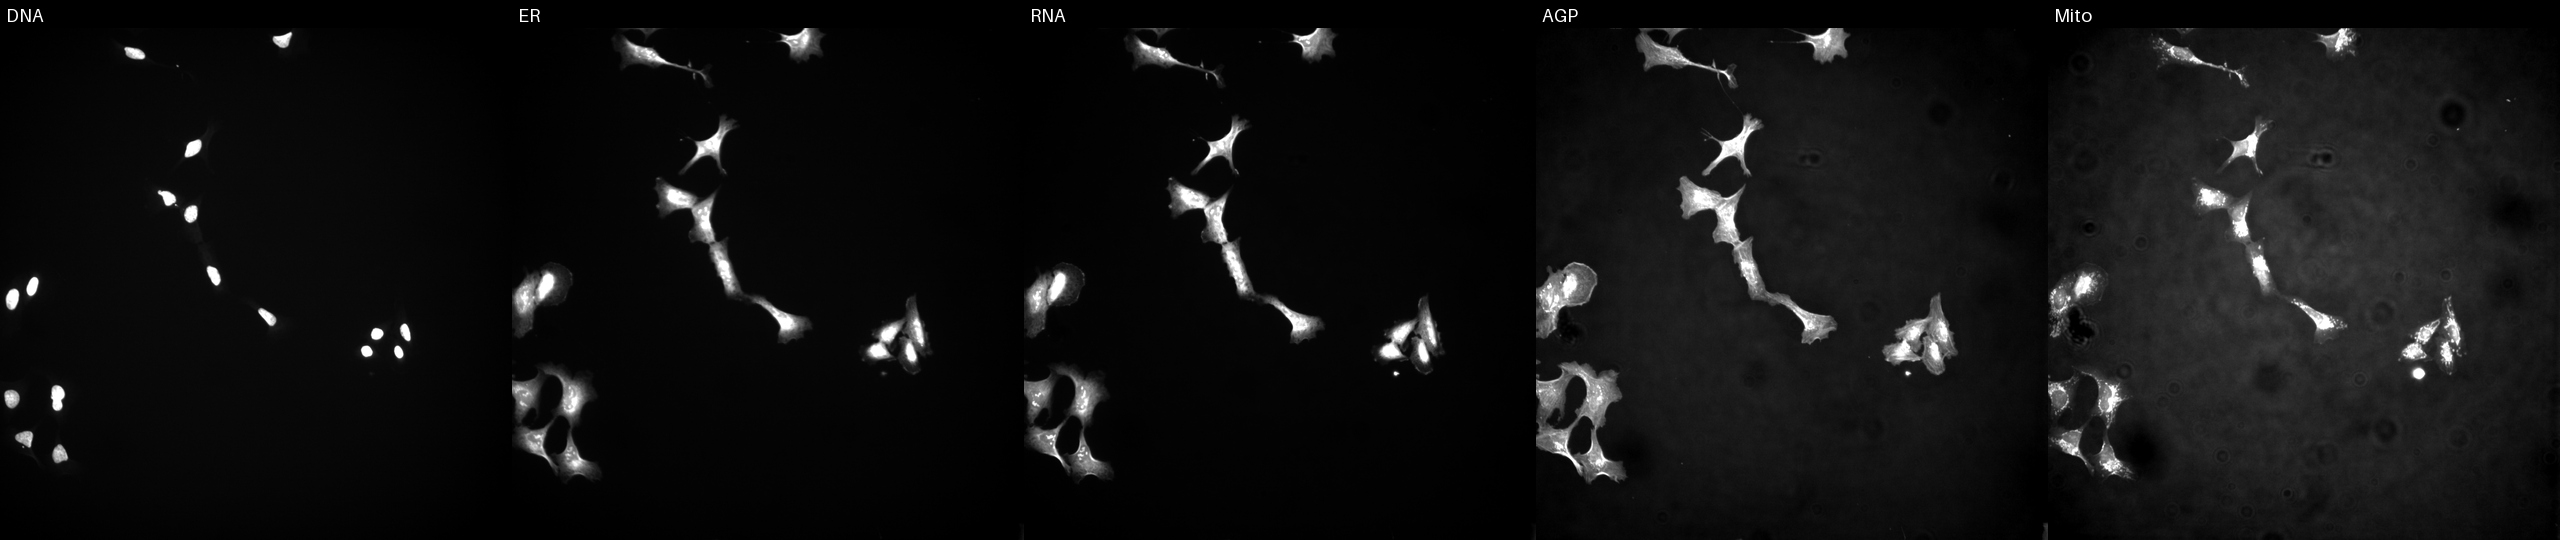
Channels (left→right): Hoechst 33342, concanavalin A, SYTO 14, phalloidin and WGA, MitoTracker. U2OS osteosarcoma cells transduced with an ORF construct for SERPINB5 (JUMP id JCP2022_910281). Cell Painting assay, JUMP-CP dataset.